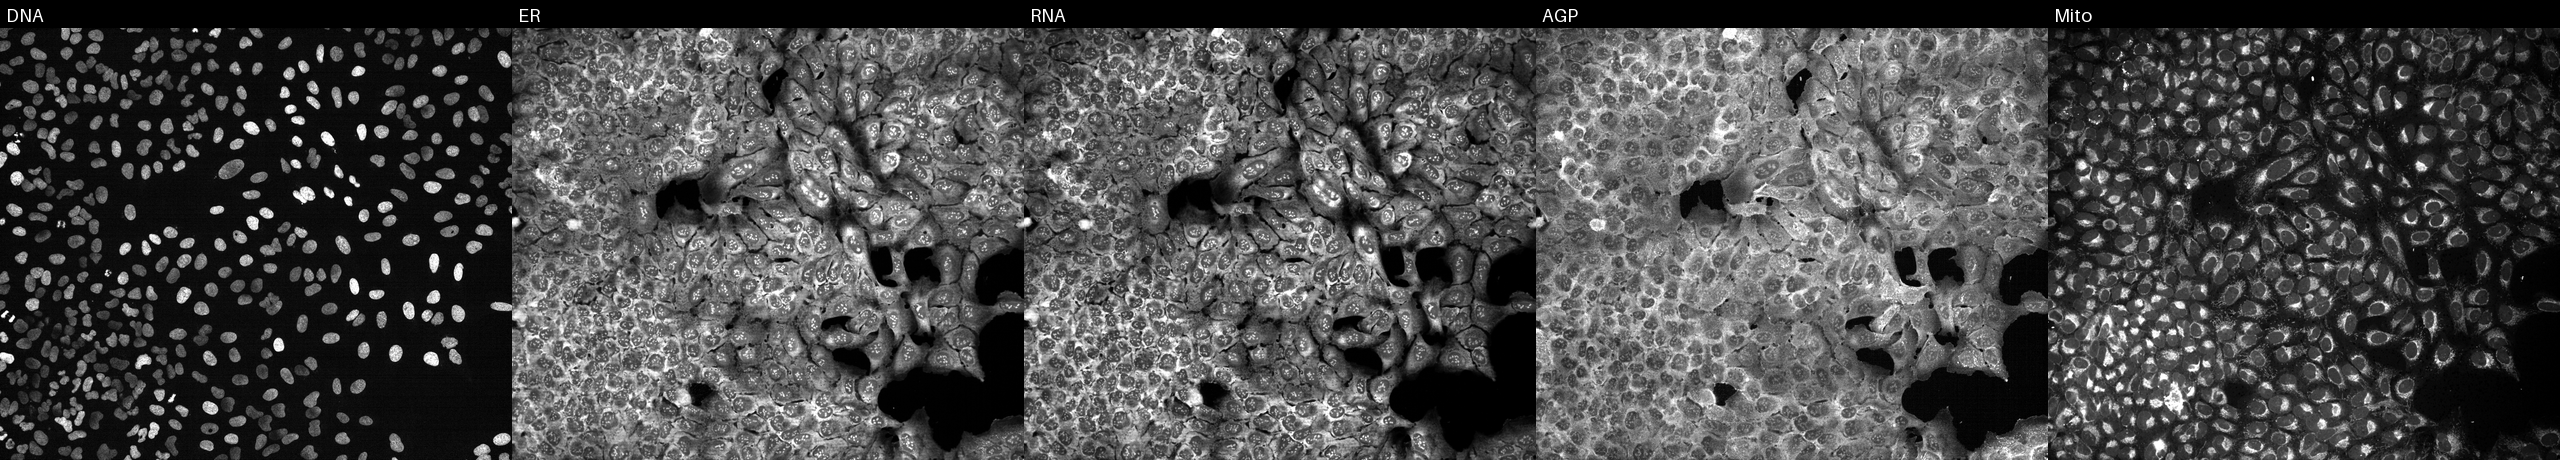
U2OS cells, Cell Painting assay, following CRISPR knockout of SERPINA4 (JUMP id JCP2022_806272). Channels (left→right): DNA, ER, RNA, AGP, and Mito. Each panel is percentile-stretched 16-bit fluorescence. Source 13, plate CP-CC9-R3-01, well E12.